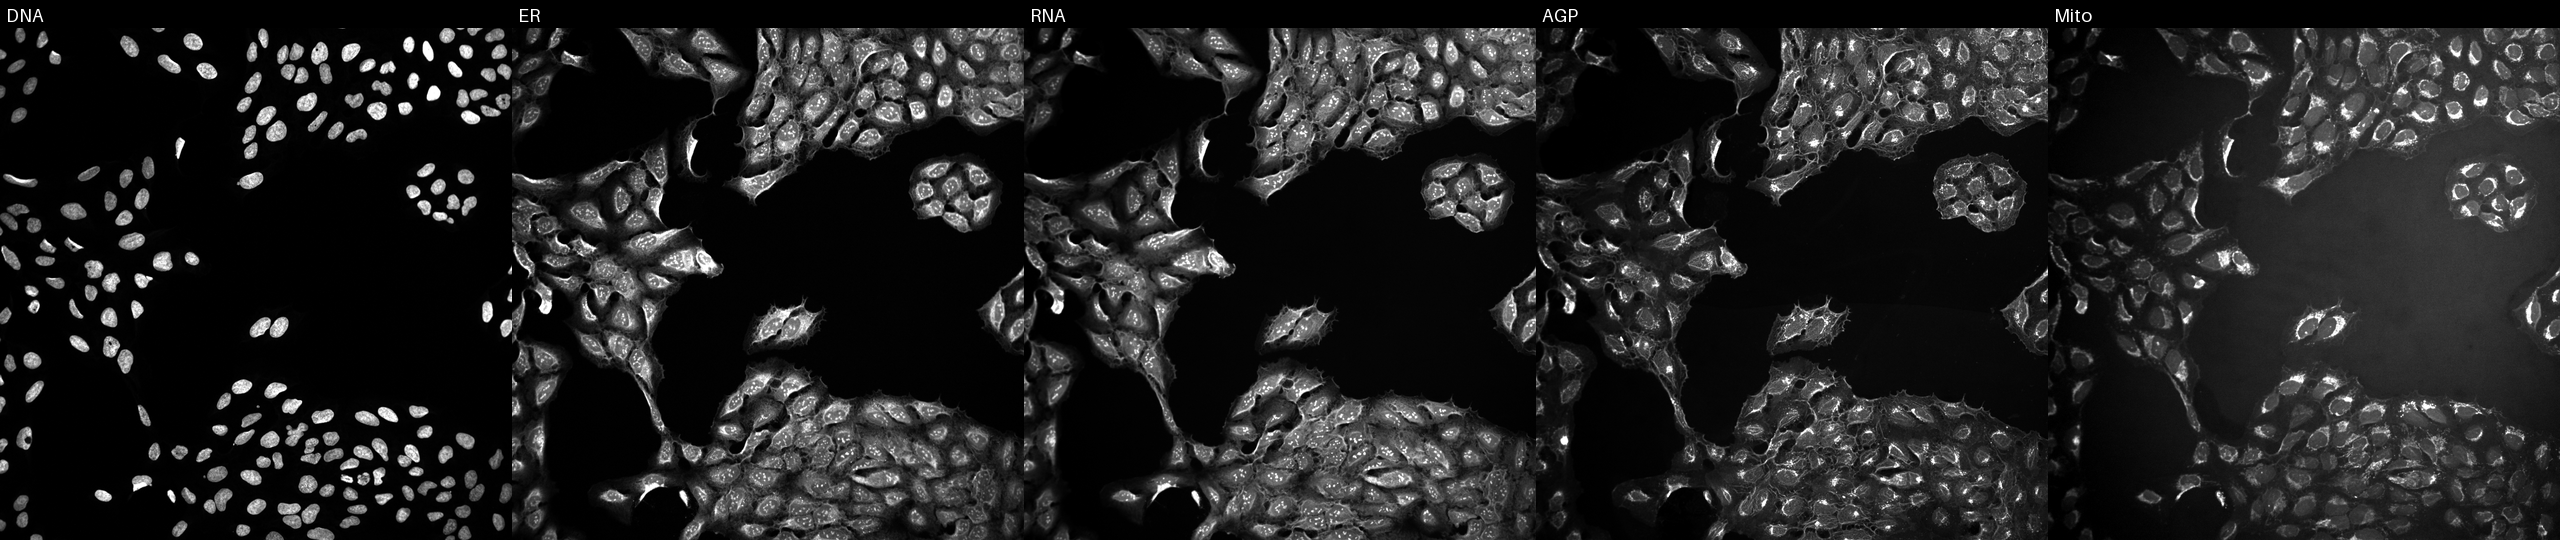
U2OS cells, Cell Painting assay, treated with a small-molecule compound [SMILES: O=C(Nc1cnn2ccc(N3CCCC3c3cc(F)ccc3F)nc12)N1CCC(O)C1]. Channels (left→right): Hoechst 33342, concanavalin A, SYTO 14, phalloidin and WGA, MitoTracker. Each panel is percentile-stretched 16-bit fluorescence. Source 10, plate Dest210803-153958, well O21.